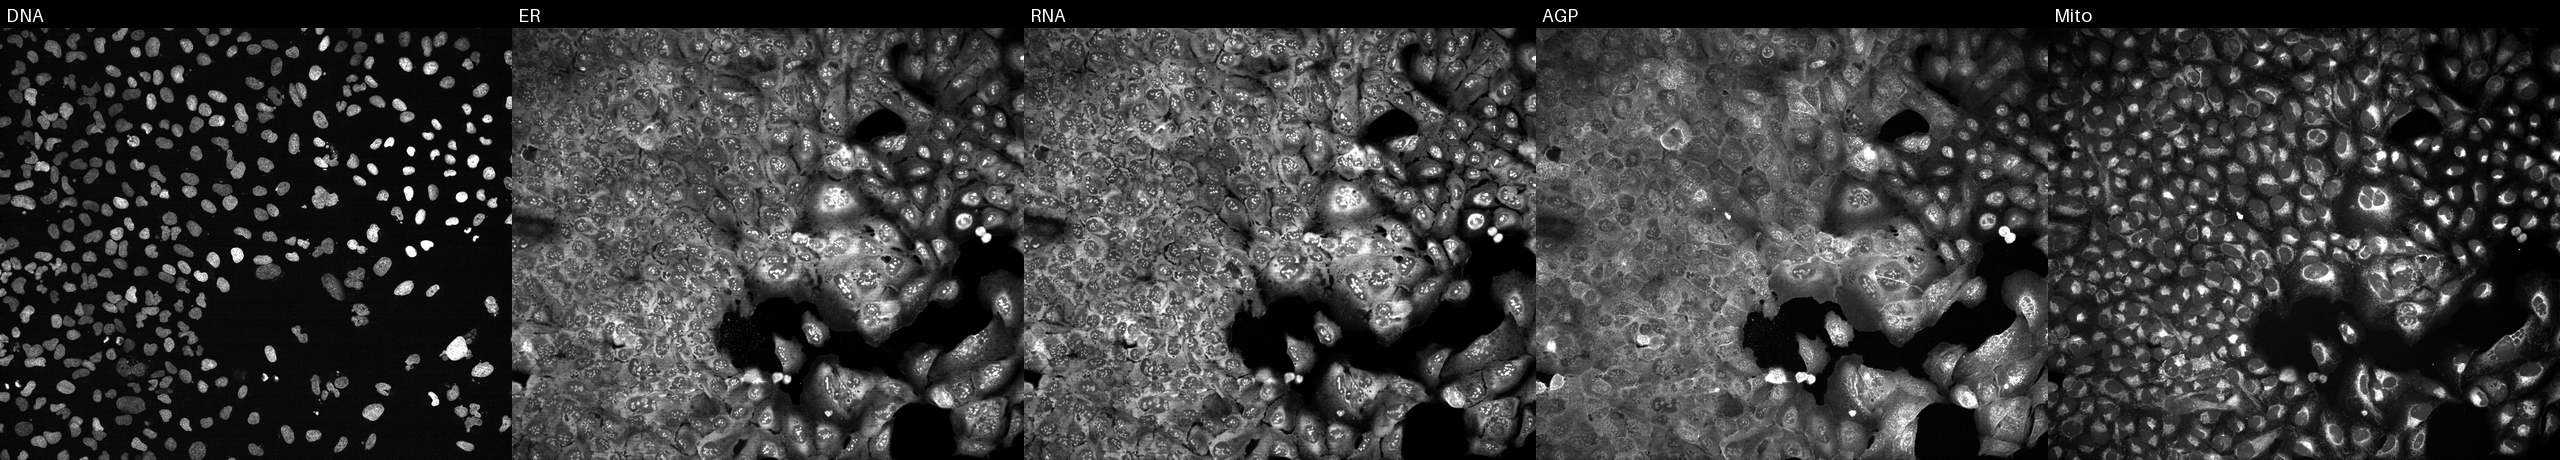
High-content fluorescence microscopy (Cell Painting). Cell line: U2OS. Perturbation: with TMX2 knocked out by CRISPR (JUMP id JCP2022_807156). From left to right: DNA, ER, RNA, AGP, and Mito.